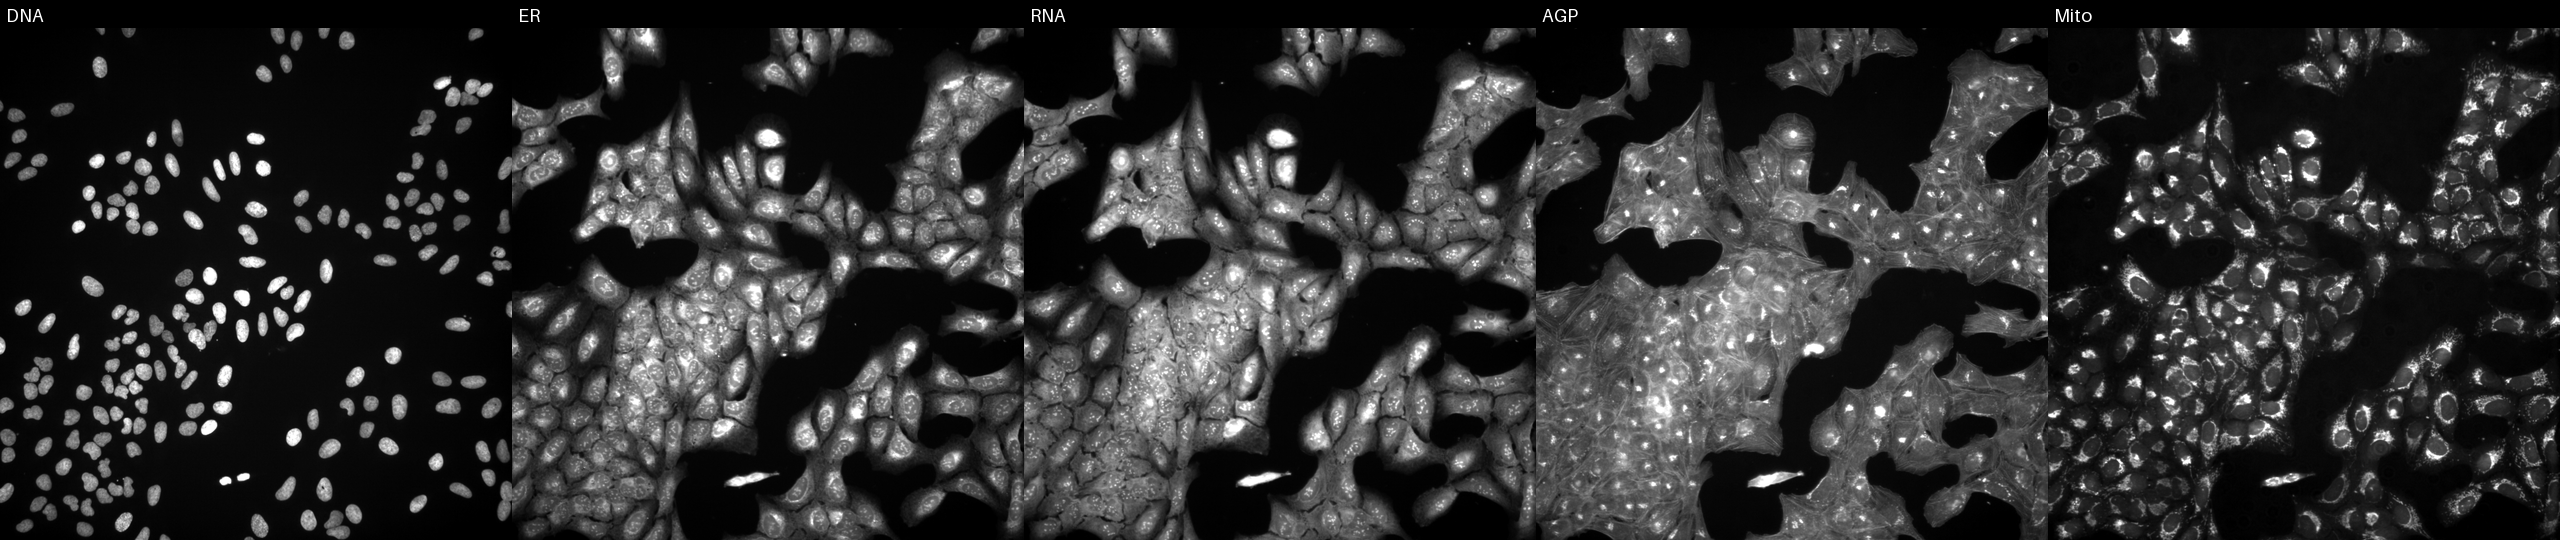
JUMP Cell Painting — TARGET2 plate. U2OS cells perturbed with a small-molecule compound (InChIKey KJFMBFZCATUALV-UHFFFAOYSA-N) (JUMP id JCP2022_044972). The five panels, left to right, show Hoechst 33342, concanavalin A, SYTO 14, phalloidin and WGA, MitoTracker.